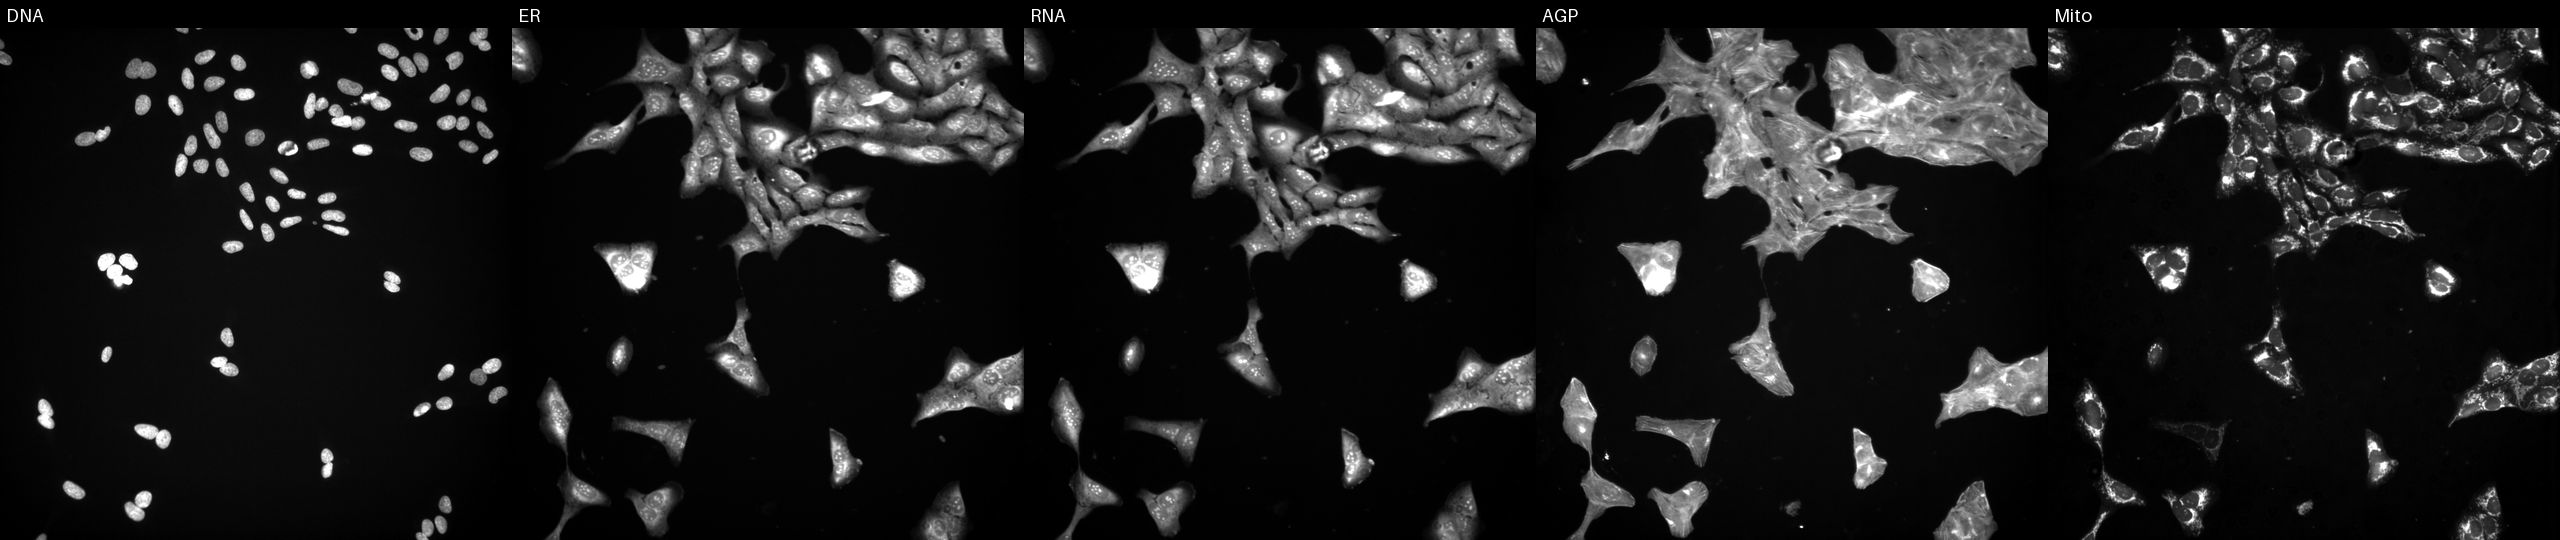
JUMP Cell Painting — TARGET2 plate. U2OS cells exposed to a small-molecule compound (InChIKey WYWHKKSPHMUBEB-UHFFFAOYSA-N) (JUMP id JCP2022_102083). Panels show, left to right, DNA (nuclei); ER (endoplasmic reticulum); RNA (nucleoli and cytoplasmic RNA); AGP (actin cytoskeleton, Golgi, and plasma membrane); Mito (mitochondria).